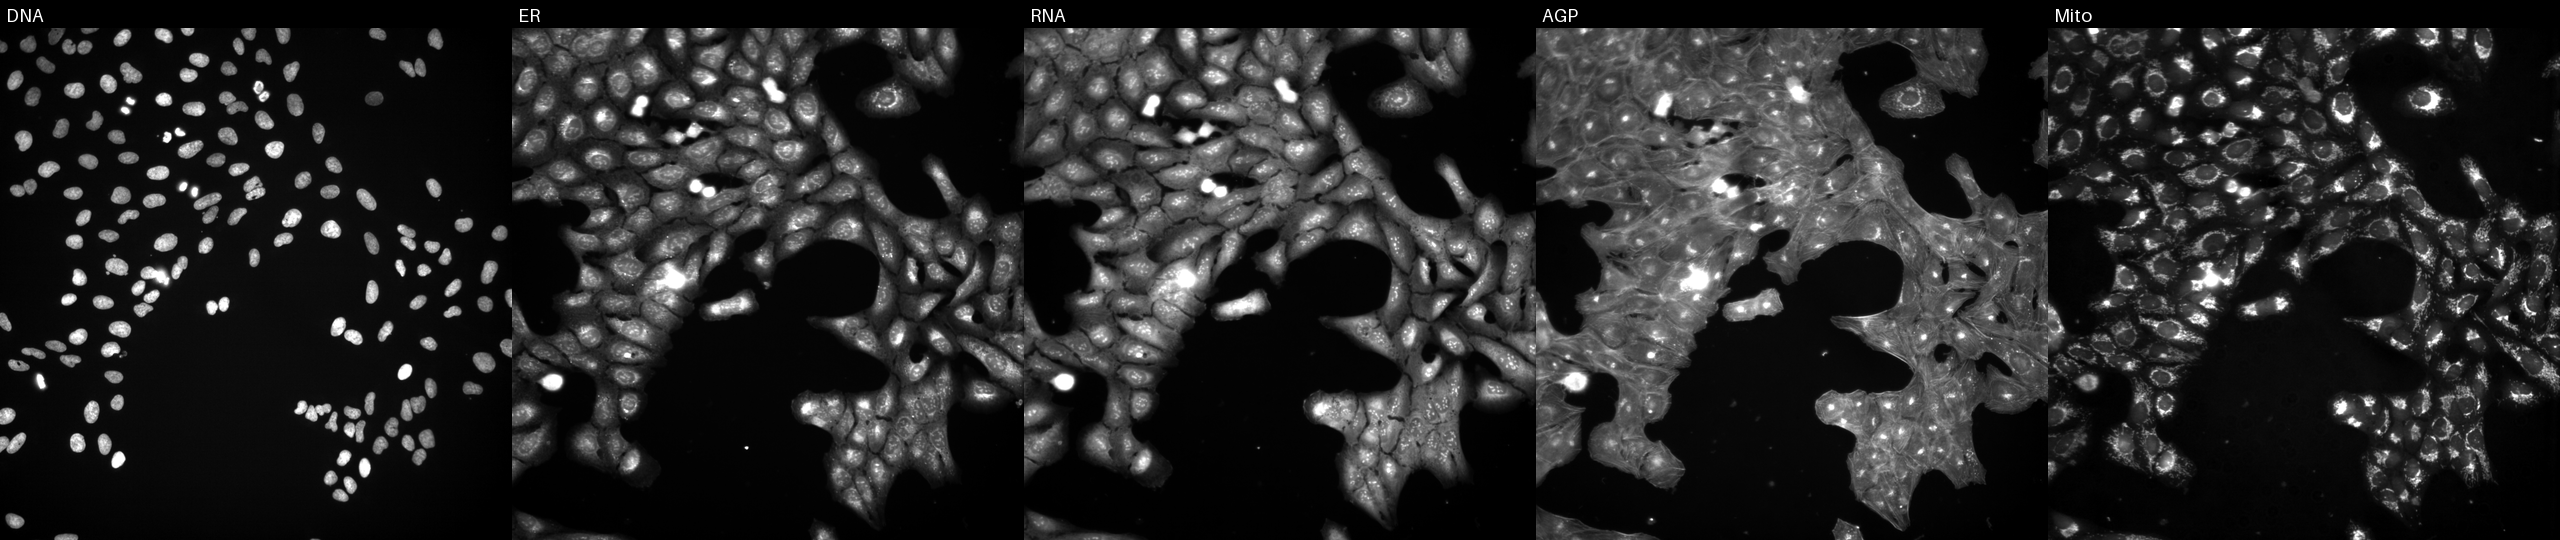
JUMP Cell Painting — TARGET2 plate. U2OS cells exposed to the positive-control compound aloxistatin. The five panels, left to right, show DNA, ER, RNA, AGP, and Mito. Source 3, plate JCPQC053, well F06.